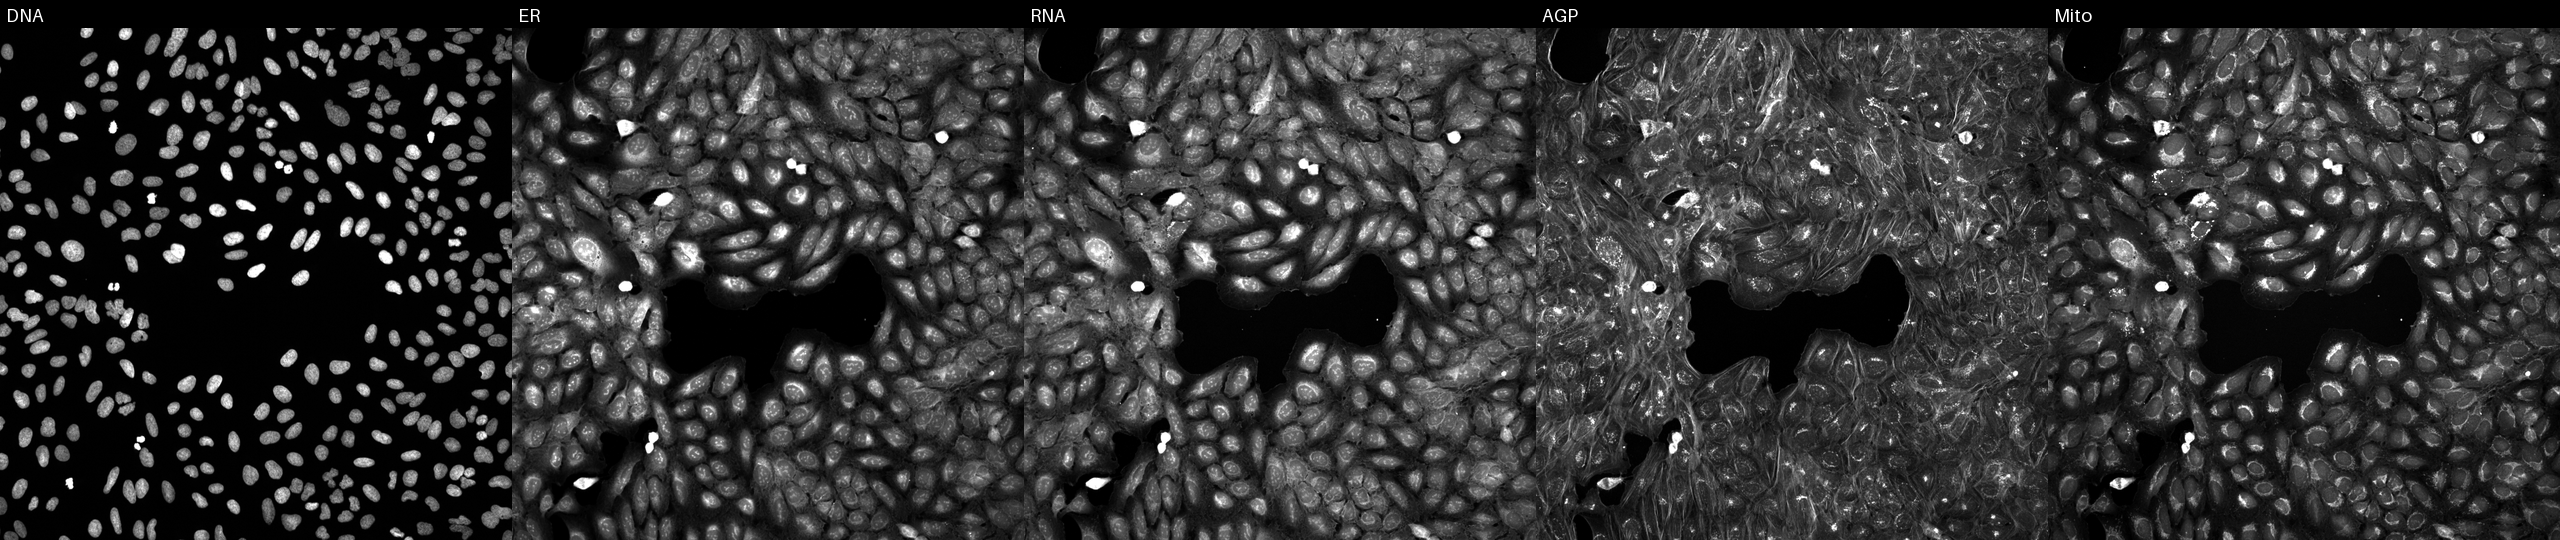
This image strip shows the five Cell Painting channels for a single field of U2OS cells exposed to a small-molecule compound (InChIKey WEGSCRGOIHVLLR-UHFFFAOYSA-N) [SMILES: O=C(O)c1ccc(N2CCN(c3ncccn3)CC2)c(NC(=O)c2cccc(Cl)c2)c1] (JUMP id JCP2022_098188). Panels show, left to right, DNA, ER, RNA, AGP, and Mito. Source 5, plate APTJUM105, well E07.